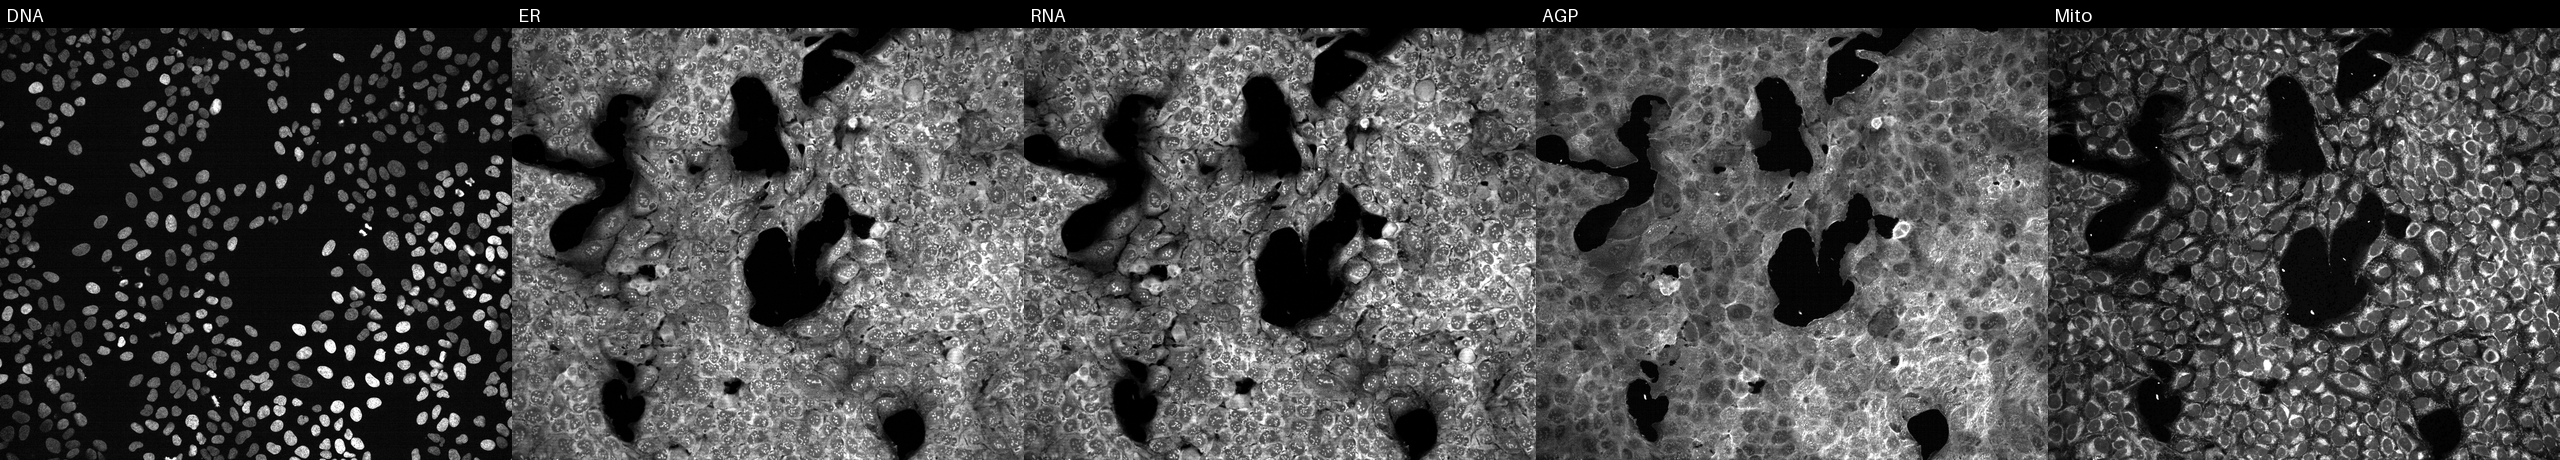
JUMP Cell Painting — CRISPR plate. U2OS cells exposed to the positive-control compound LY2109761. Panels show, left to right, Hoechst 33342, concanavalin A, SYTO 14, phalloidin and WGA, MitoTracker.